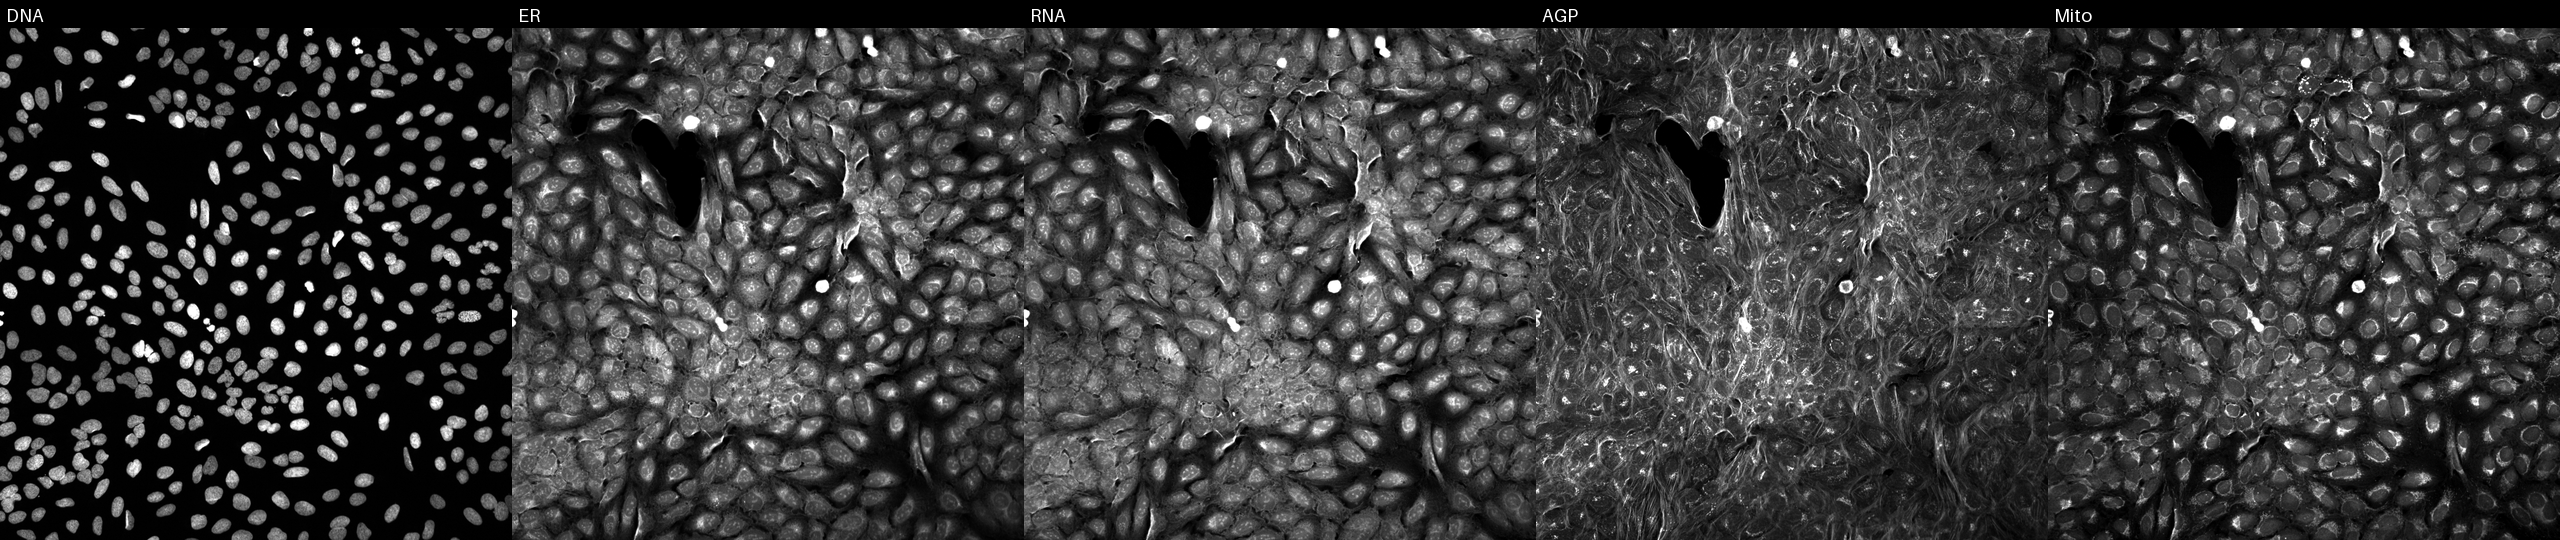
High-content fluorescence microscopy (Cell Painting). Cell line: U2OS. Perturbation: treated with a small-molecule compound (InChIKey KJFMBFZCATUALV-UHFFFAOYSA-N) (JUMP id JCP2022_044972). From left to right: DNA (nuclei); ER (endoplasmic reticulum); RNA (nucleoli and cytoplasmic RNA); AGP (actin cytoskeleton, Golgi, and plasma membrane); Mito (mitochondria).